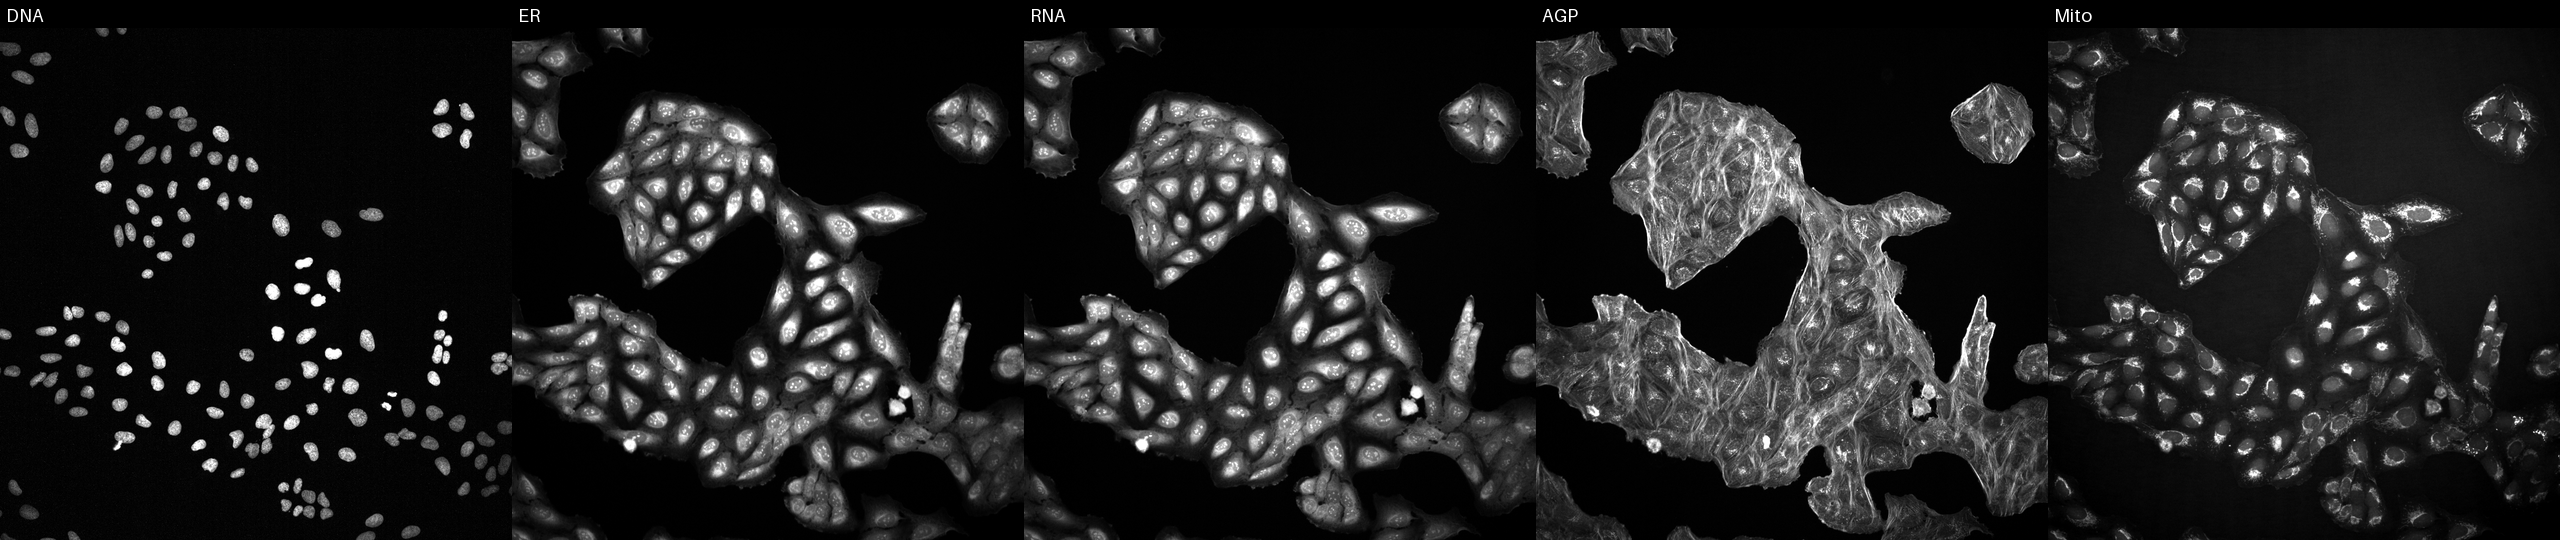
The five panels, left to right, show Hoechst 33342, concanavalin A, SYTO 14, phalloidin and WGA, MitoTracker. U2OS osteosarcoma cells with an unidentified perturbation (not annotated in JUMP metadata). Cell Painting assay, JUMP-CP dataset. Source 2, plate 1053601763, well D20.